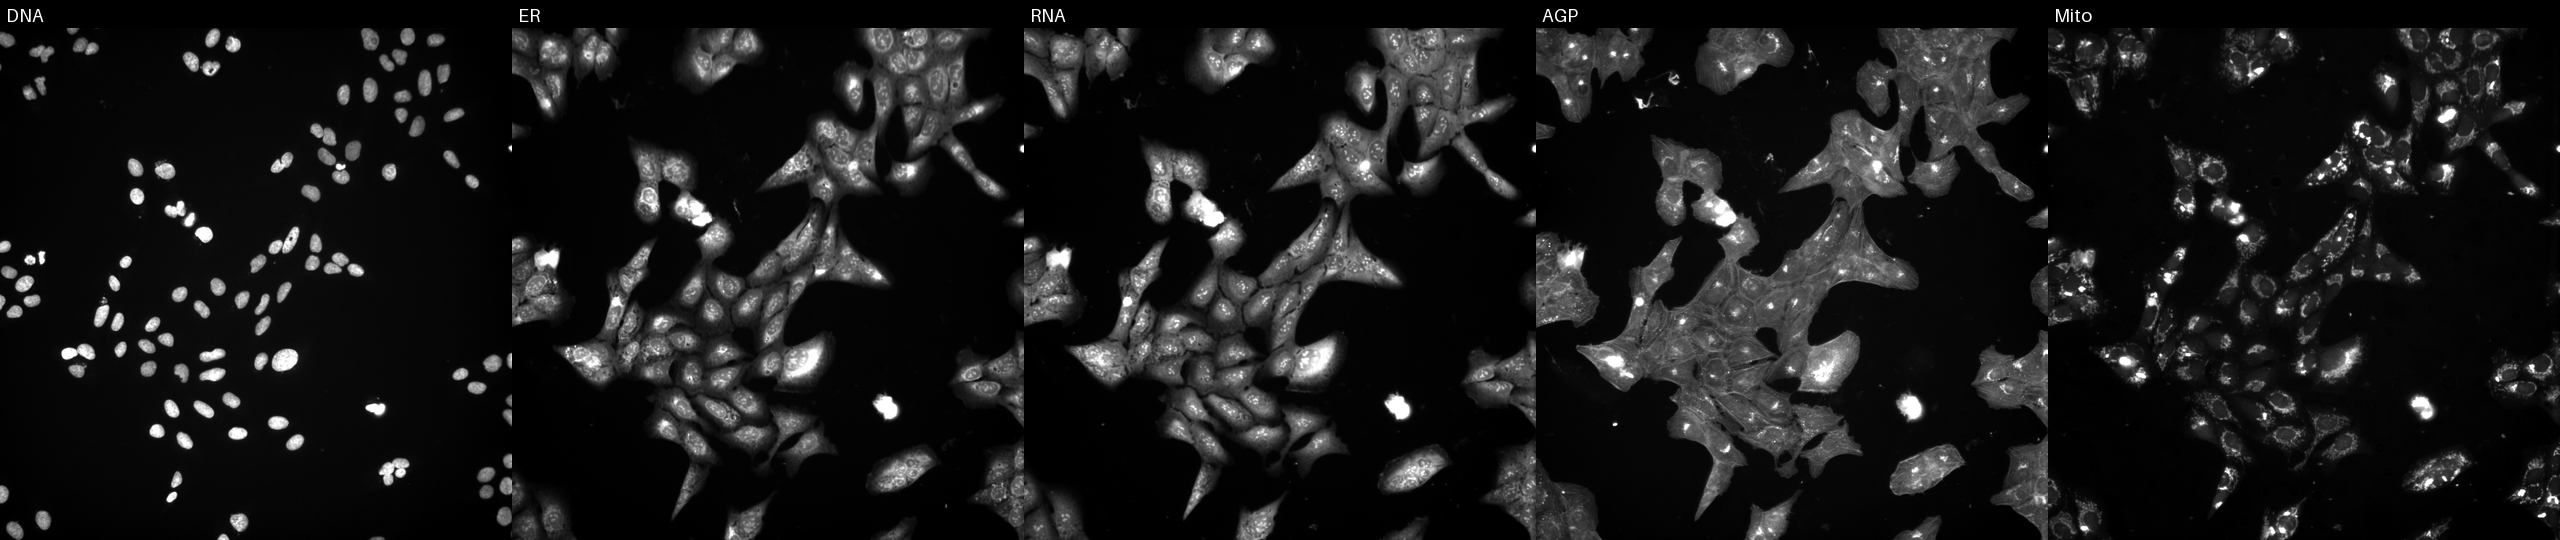
JUMP Cell Painting — COMPOUND plate. U2OS cells perturbed with a small-molecule compound (InChIKey WLYWRIOHVNGMHG-UHFFFAOYSA-N) [SMILES: COc1ccc(-c2[nH]c(=NC(=O)c3n[nH]c(=O)c4ccccc34)sc2C)cc1] (JUMP id JCP2022_099658). Panels show, left to right, DNA (nuclei); ER (endoplasmic reticulum); RNA (nucleoli and cytoplasmic RNA); AGP (actin cytoskeleton, Golgi, and plasma membrane); Mito (mitochondria). Source 3, plate BR5867b3, well O14.